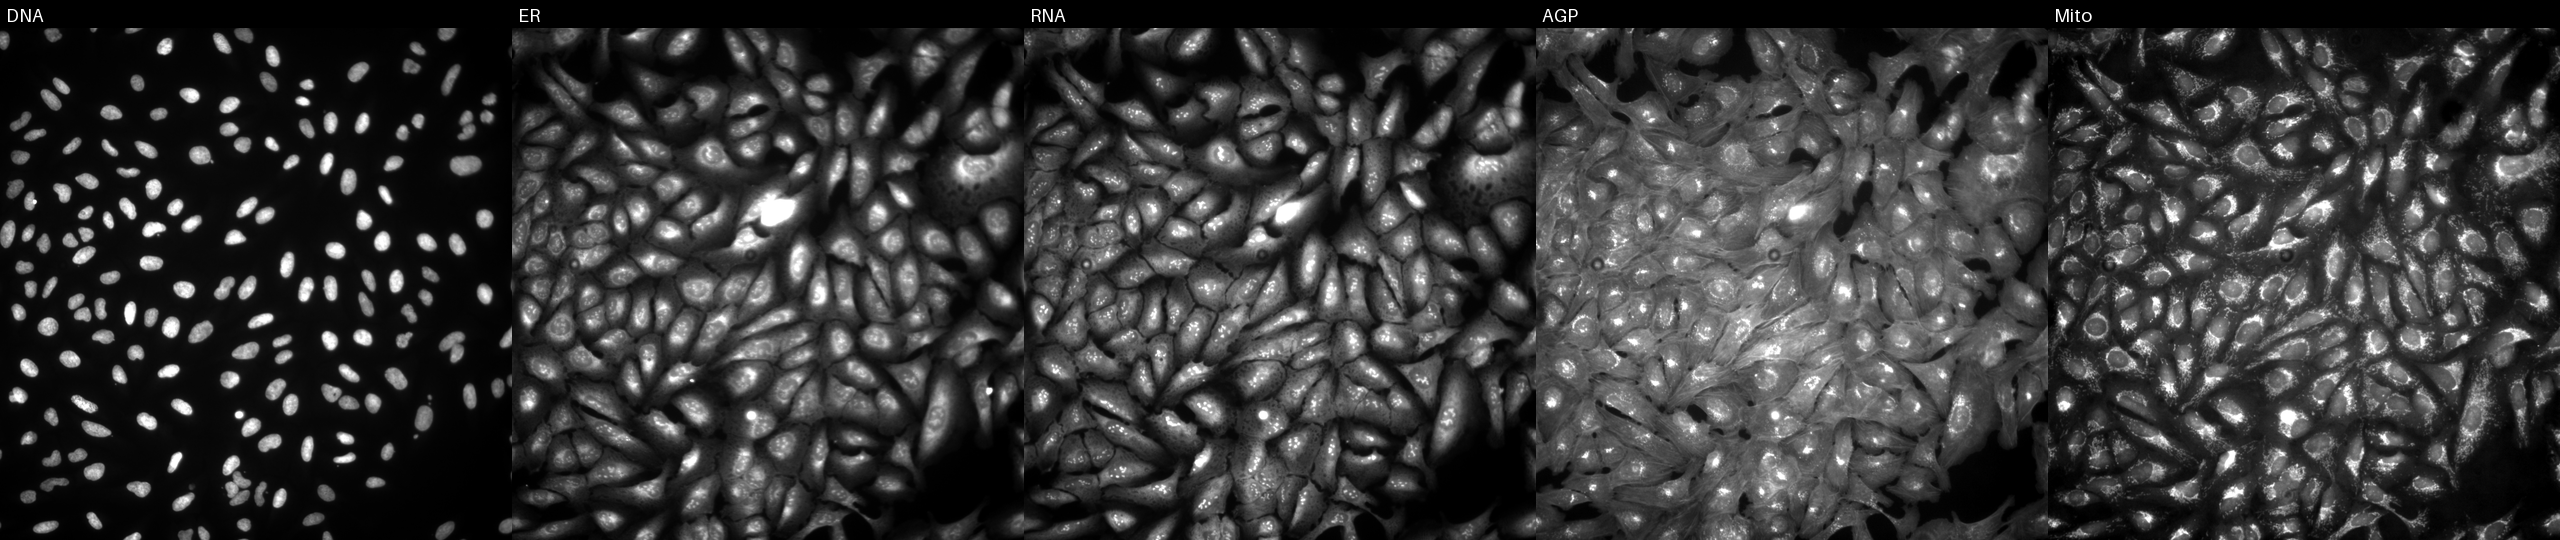
The five panels, left to right, show DNA, ER, RNA, AGP, and Mito. U2OS osteosarcoma cells with ATP6AP2 overexpressed (ORF). Cell Painting assay, JUMP-CP dataset.